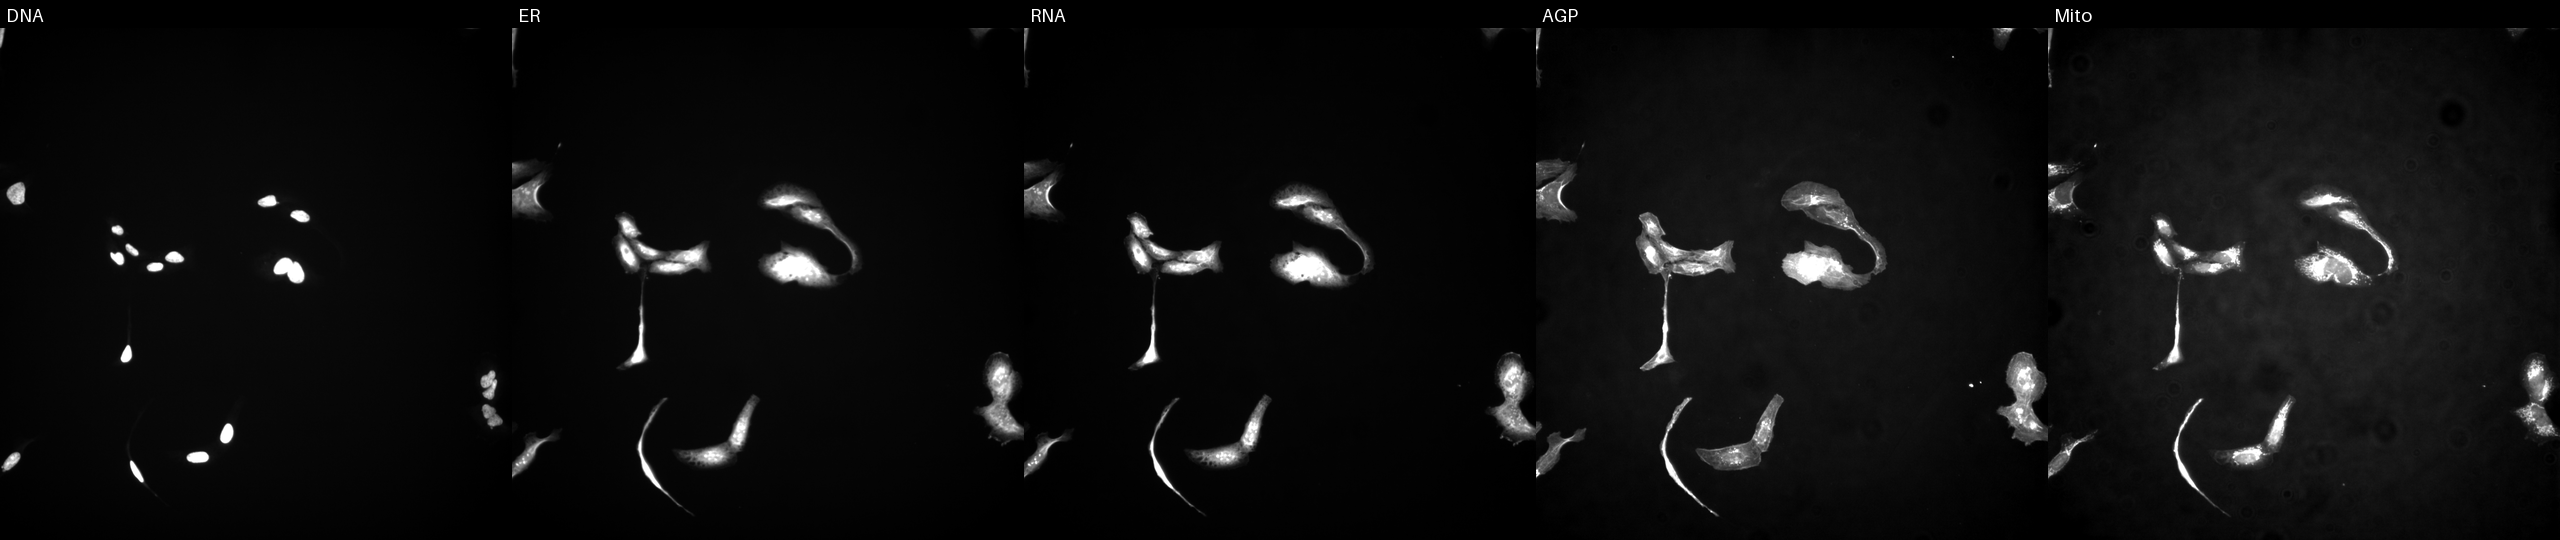
The five panels, left to right, show DNA (nuclei); ER (endoplasmic reticulum); RNA (nucleoli and cytoplasmic RNA); AGP (actin cytoskeleton, Golgi, and plasma membrane); Mito (mitochondria). U2OS osteosarcoma cells transduced with an ORF construct for GMEB1 (JUMP id JCP2022_902348). Cell Painting assay, JUMP-CP dataset.